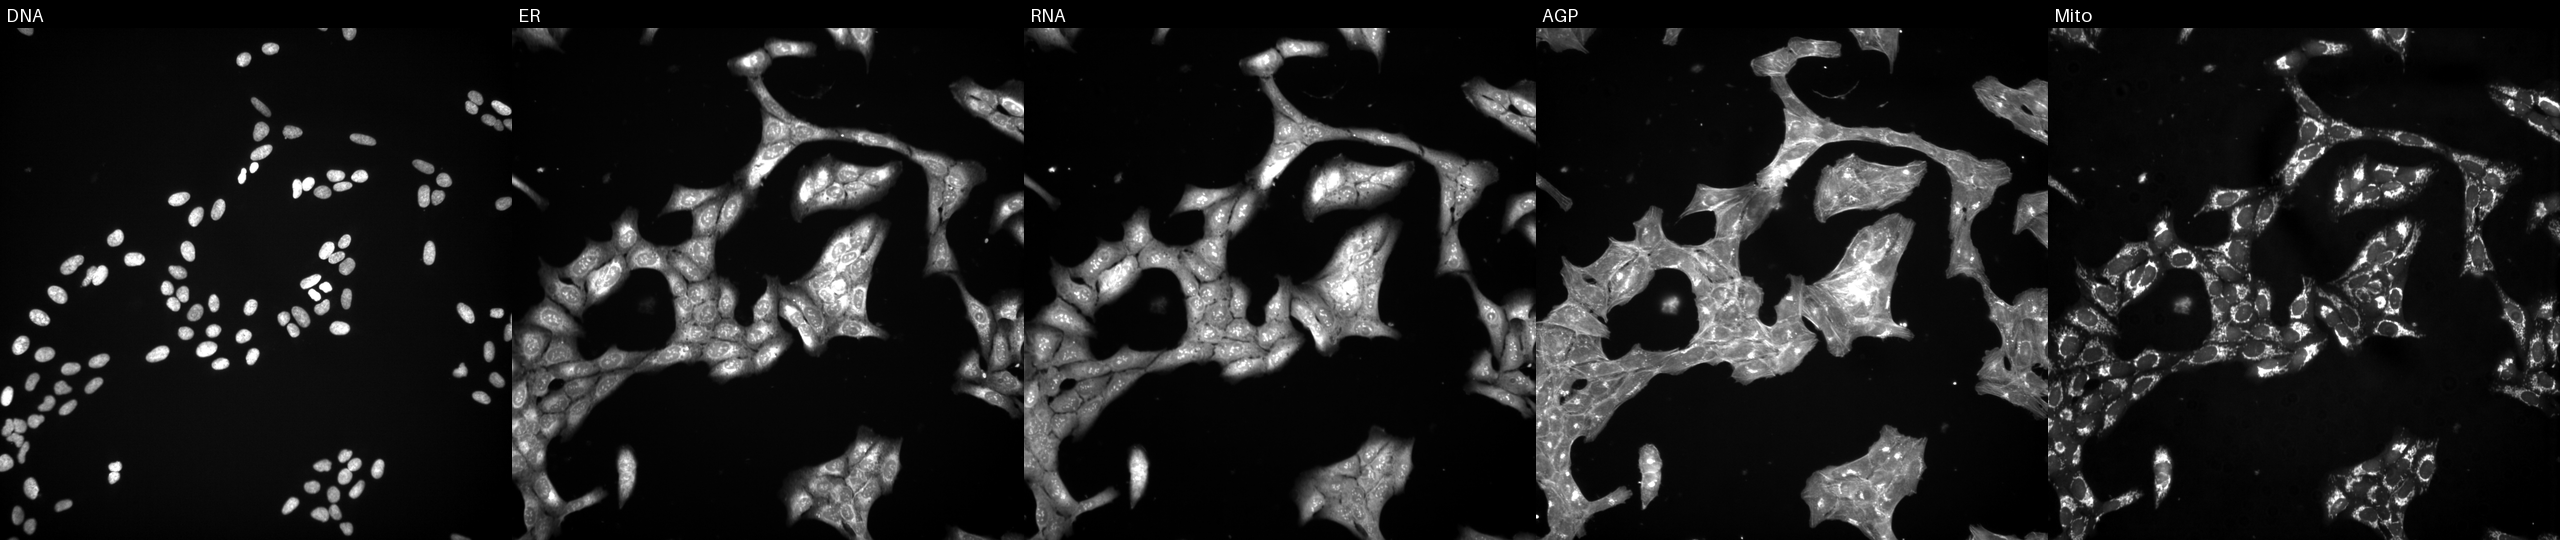
This image strip shows the five Cell Painting channels for a single field of U2OS cells treated with a small-molecule compound (JUMP id JCP2022_013455). From left to right: DNA, ER, RNA, AGP, and Mito. Source 3, plate JCPQC053, well I17.